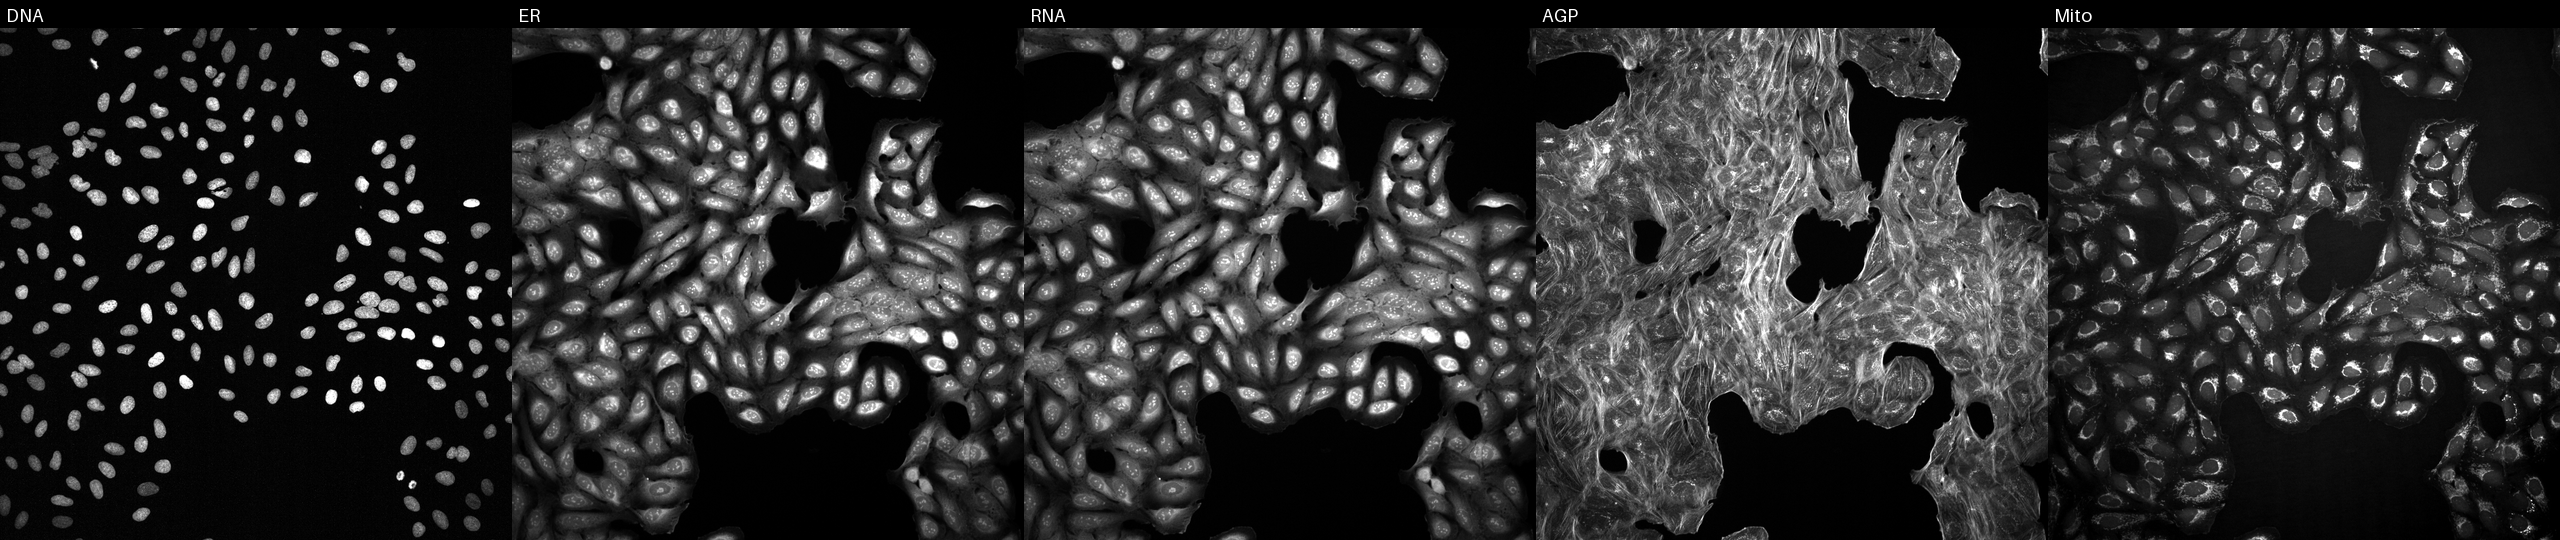
U2OS cells, Cell Painting assay, perturbed with a small-molecule compound (InChIKey BTLCIBOSEILEBJ-UHFFFAOYSA-N) (JUMP id JCP2022_008546). From left to right: DNA, ER, RNA, AGP, and Mito. Each panel is percentile-stretched 16-bit fluorescence. Source 2, plate 1053601763, well E07.